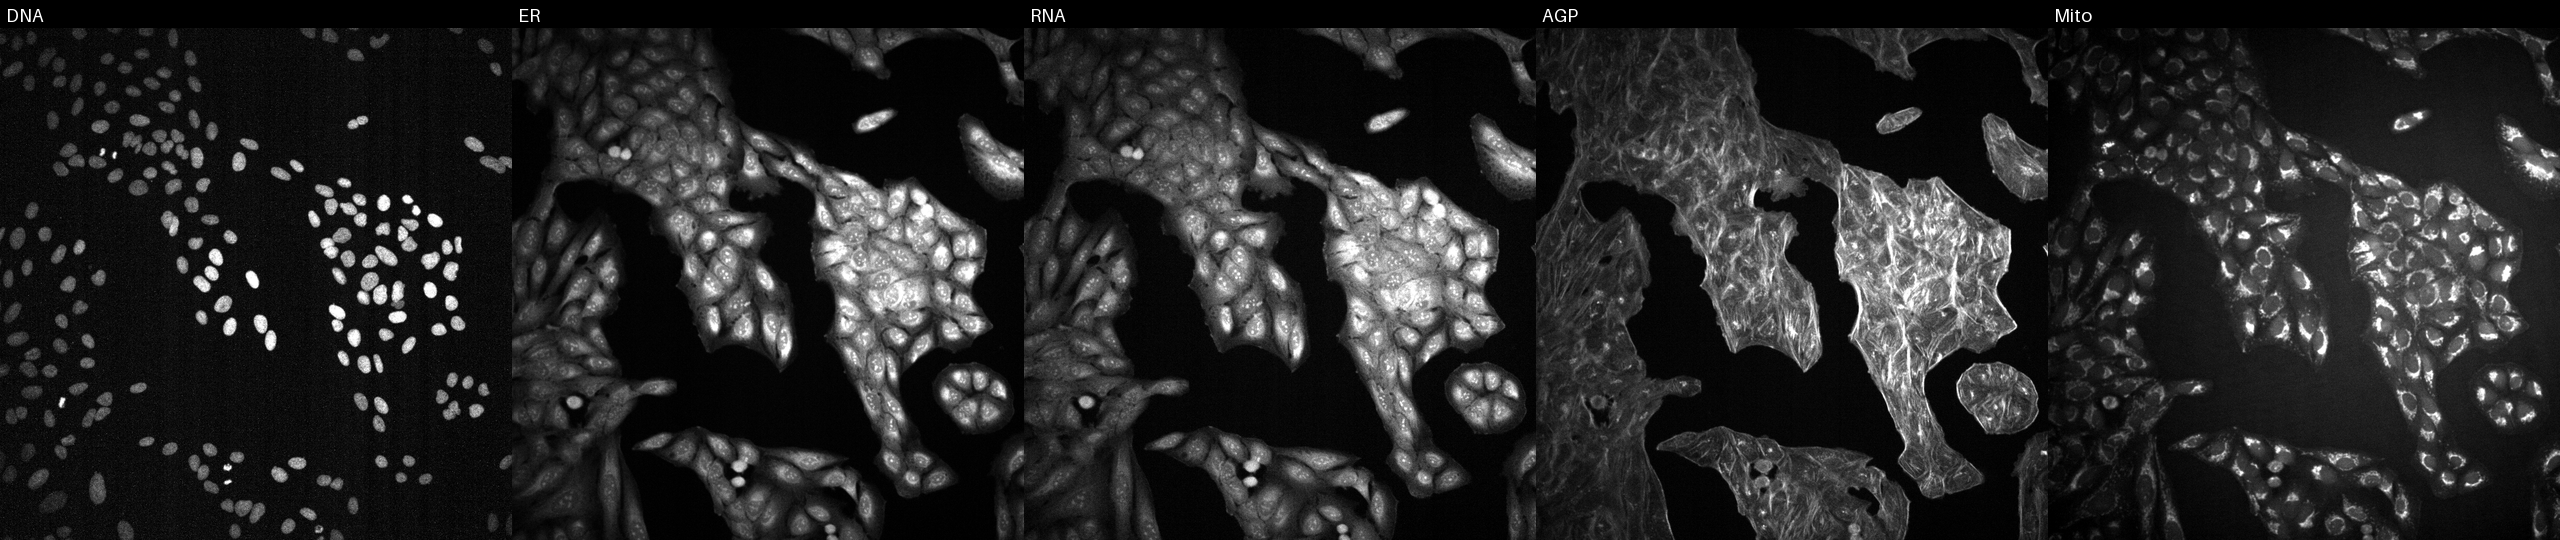
This image strip shows the five Cell Painting channels for a single field of U2OS cells perturbed with a small-molecule compound [SMILES: c1ccc(C(OC2CCCN(CCc3ccc4c(c3)OCO4)C2)c2ccccc2)cc1] (JUMP id JCP2022_005628). The five panels, left to right, show Hoechst 33342, concanavalin A, SYTO 14, phalloidin and WGA, MitoTracker.